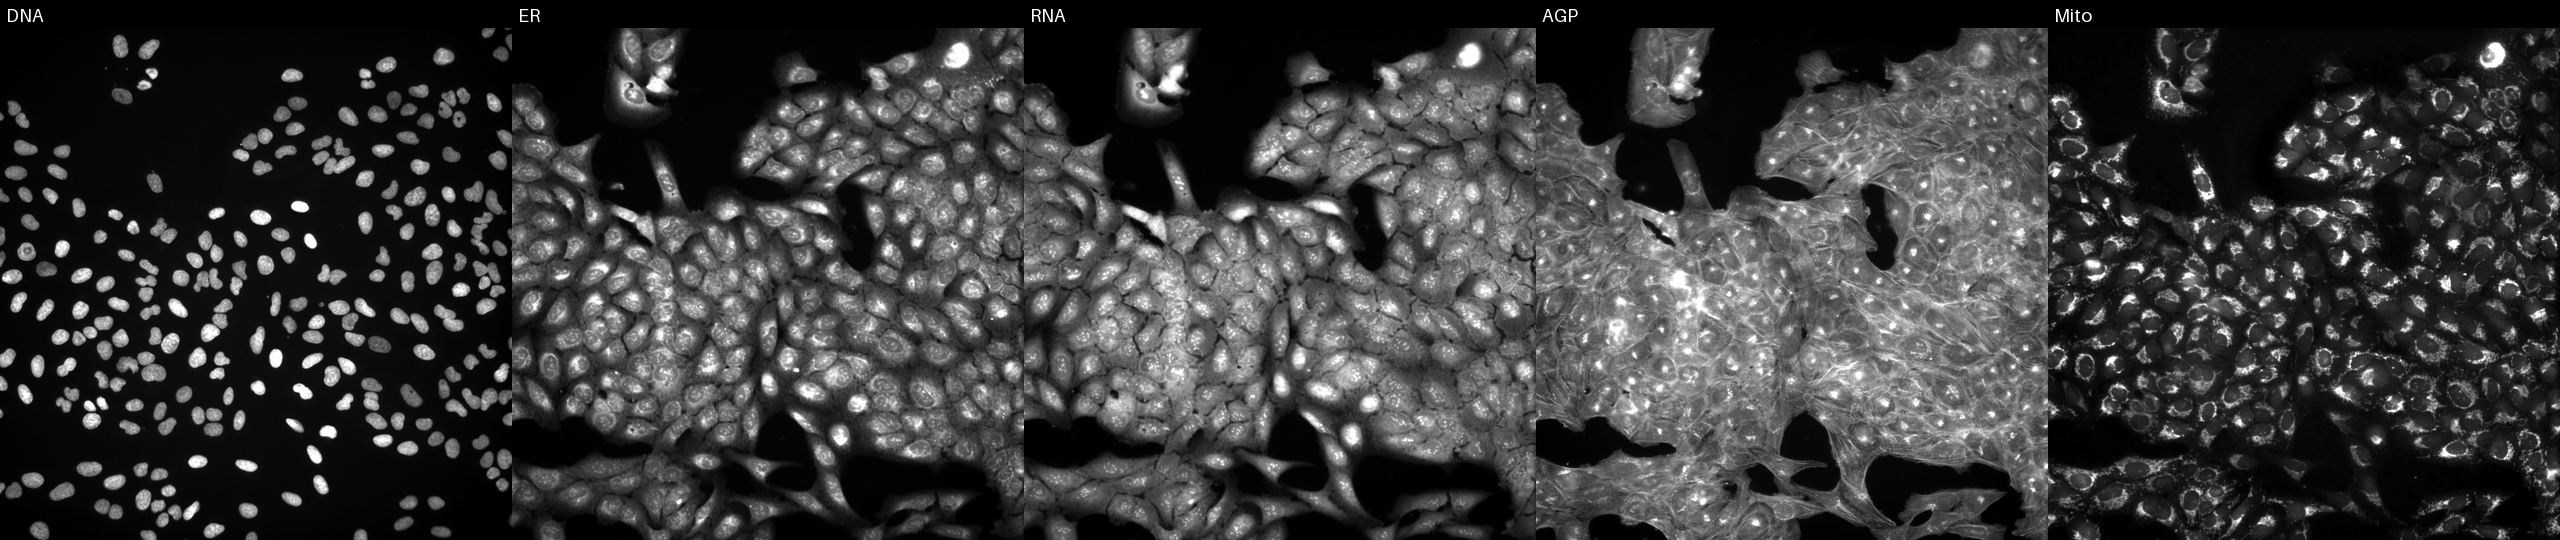
Five-channel Cell Painting image of U2OS cells perturbed with a small-molecule compound. Panels show, left to right, DNA, ER, RNA, AGP, and Mito.